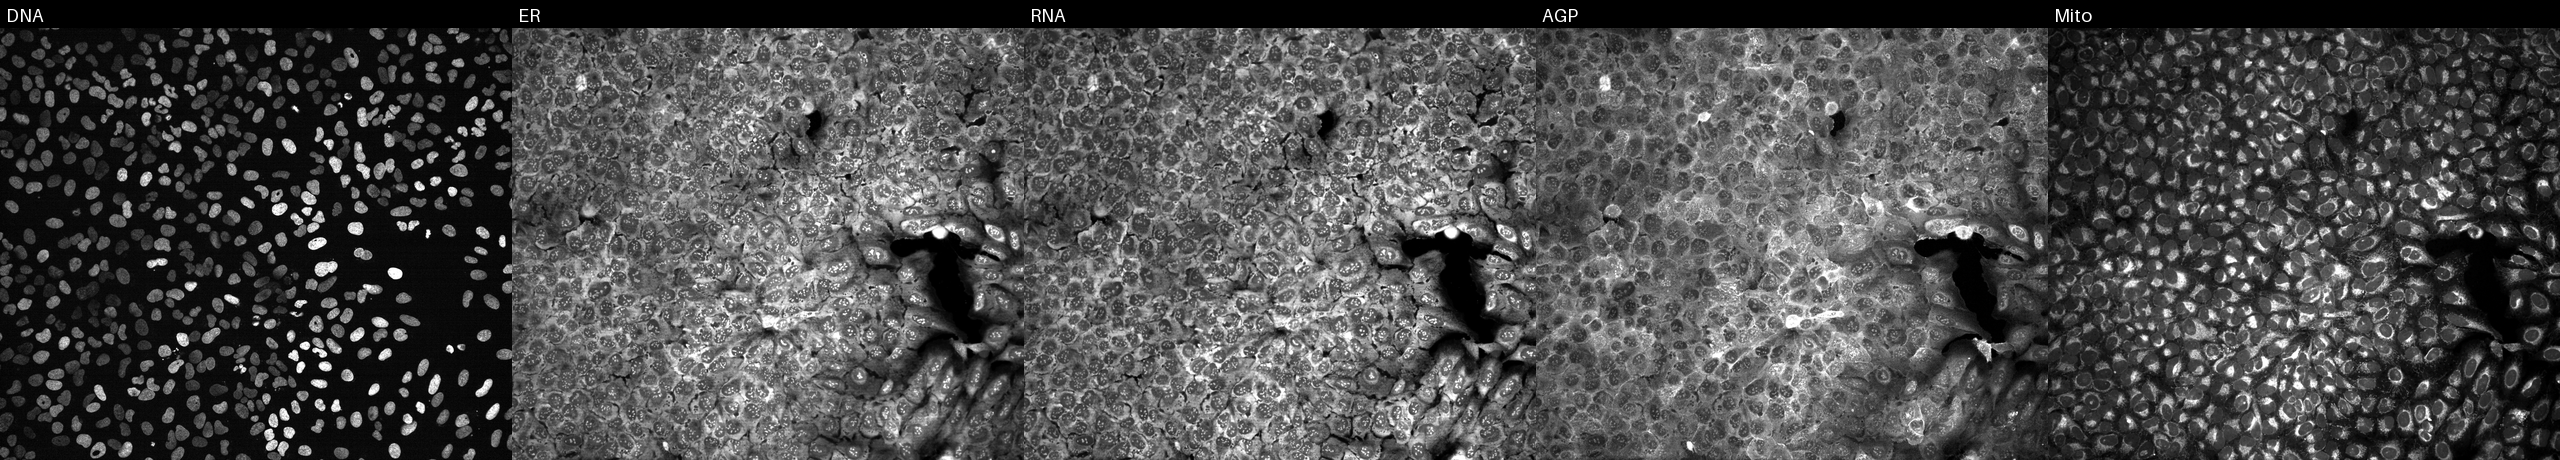
U2OS cells, Cell Painting assay, CRISPR-edited to disrupt SERINC3 (JUMP id JCP2022_806270). From left to right: DNA, ER, RNA, AGP, and Mito. Each panel is percentile-stretched 16-bit fluorescence.